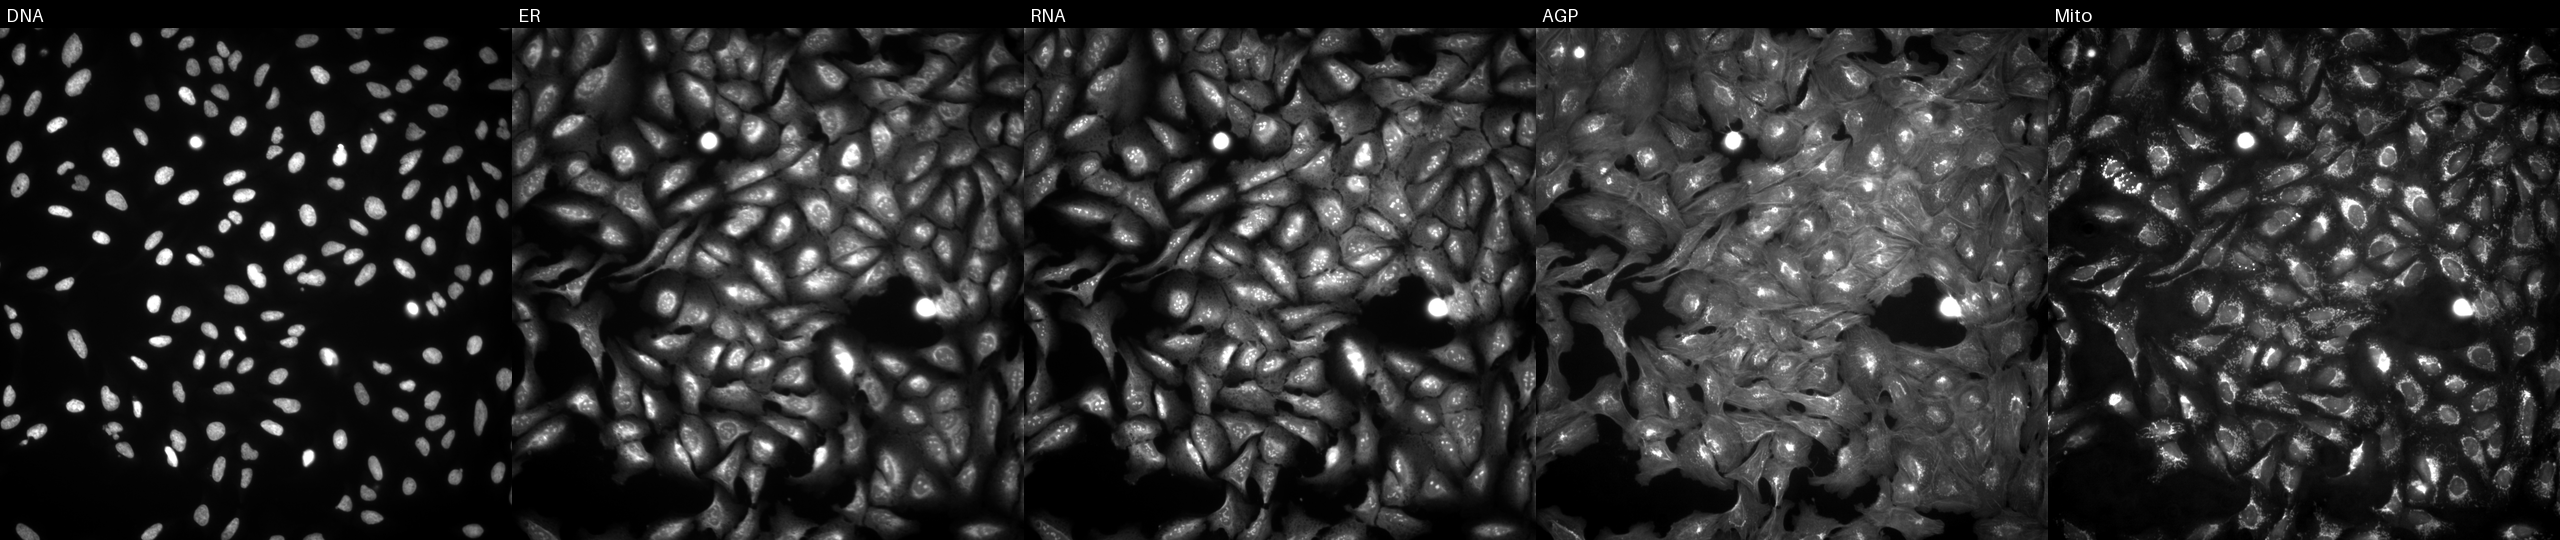
Five-channel Cell Painting image of U2OS cells transduced with an ORF construct for SDCBP (JUMP id JCP2022_901411). The five panels, left to right, show DNA (nuclei); ER (endoplasmic reticulum); RNA (nucleoli and cytoplasmic RNA); AGP (actin cytoskeleton, Golgi, and plasma membrane); Mito (mitochondria).